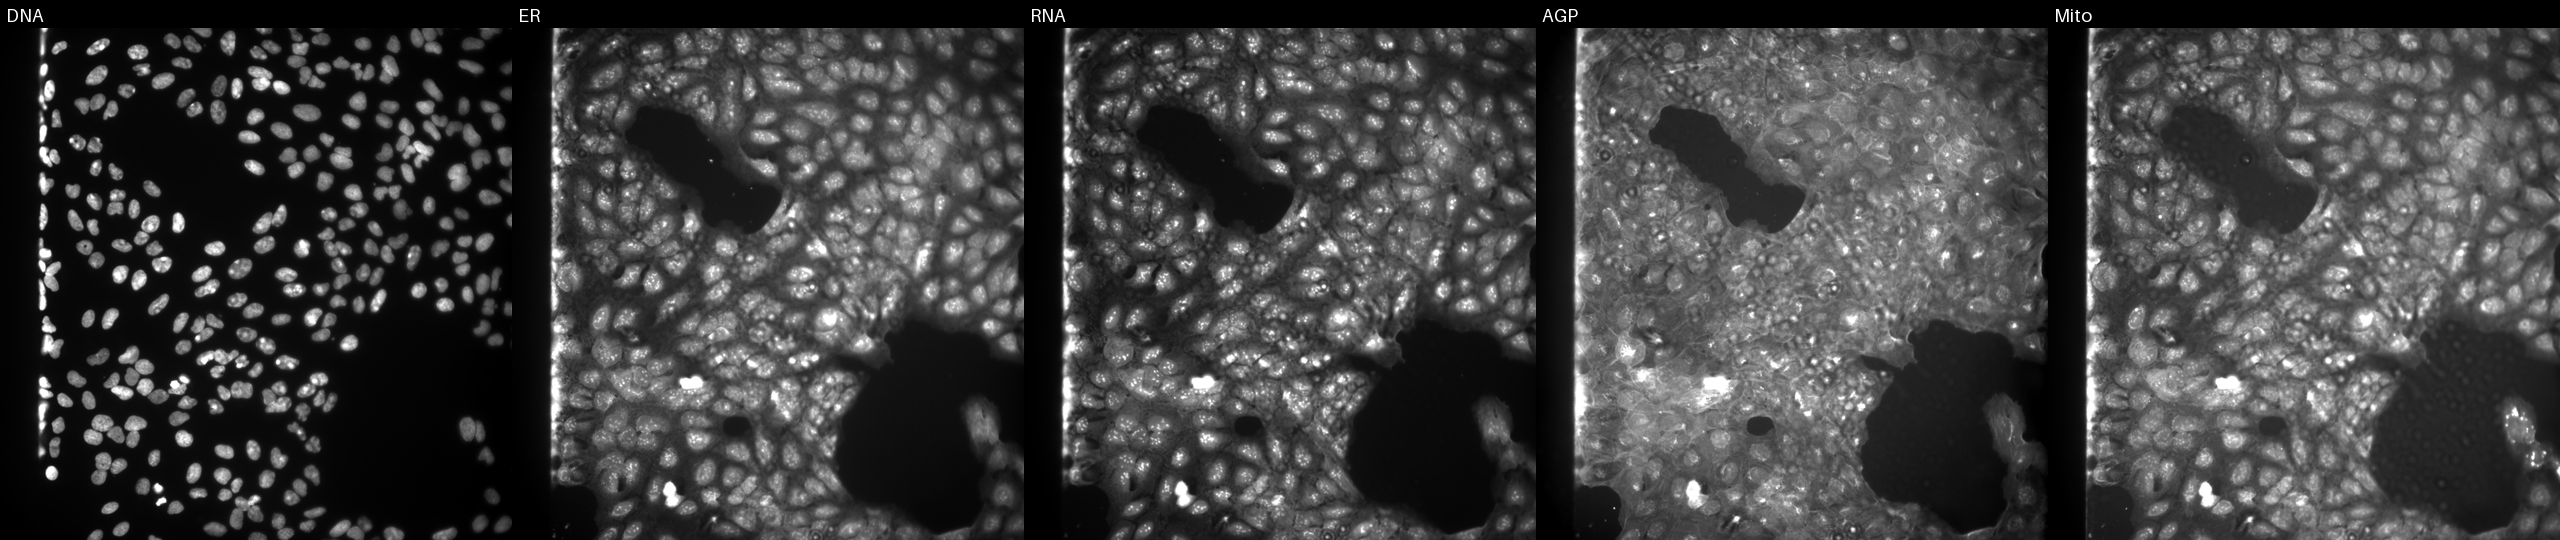
U2OS cells, Cell Painting assay, treated with a small-molecule compound [SMILES: CCOC(=O)c1sc(=NC(=O)CN2C(=O)c3cccc4cccc(c34)C2=O)[nH]c1C] (JUMP id JCP2022_082124). Panels show, left to right, Hoechst 33342, concanavalin A, SYTO 14, phalloidin and WGA, MitoTracker. Each panel is percentile-stretched 16-bit fluorescence.